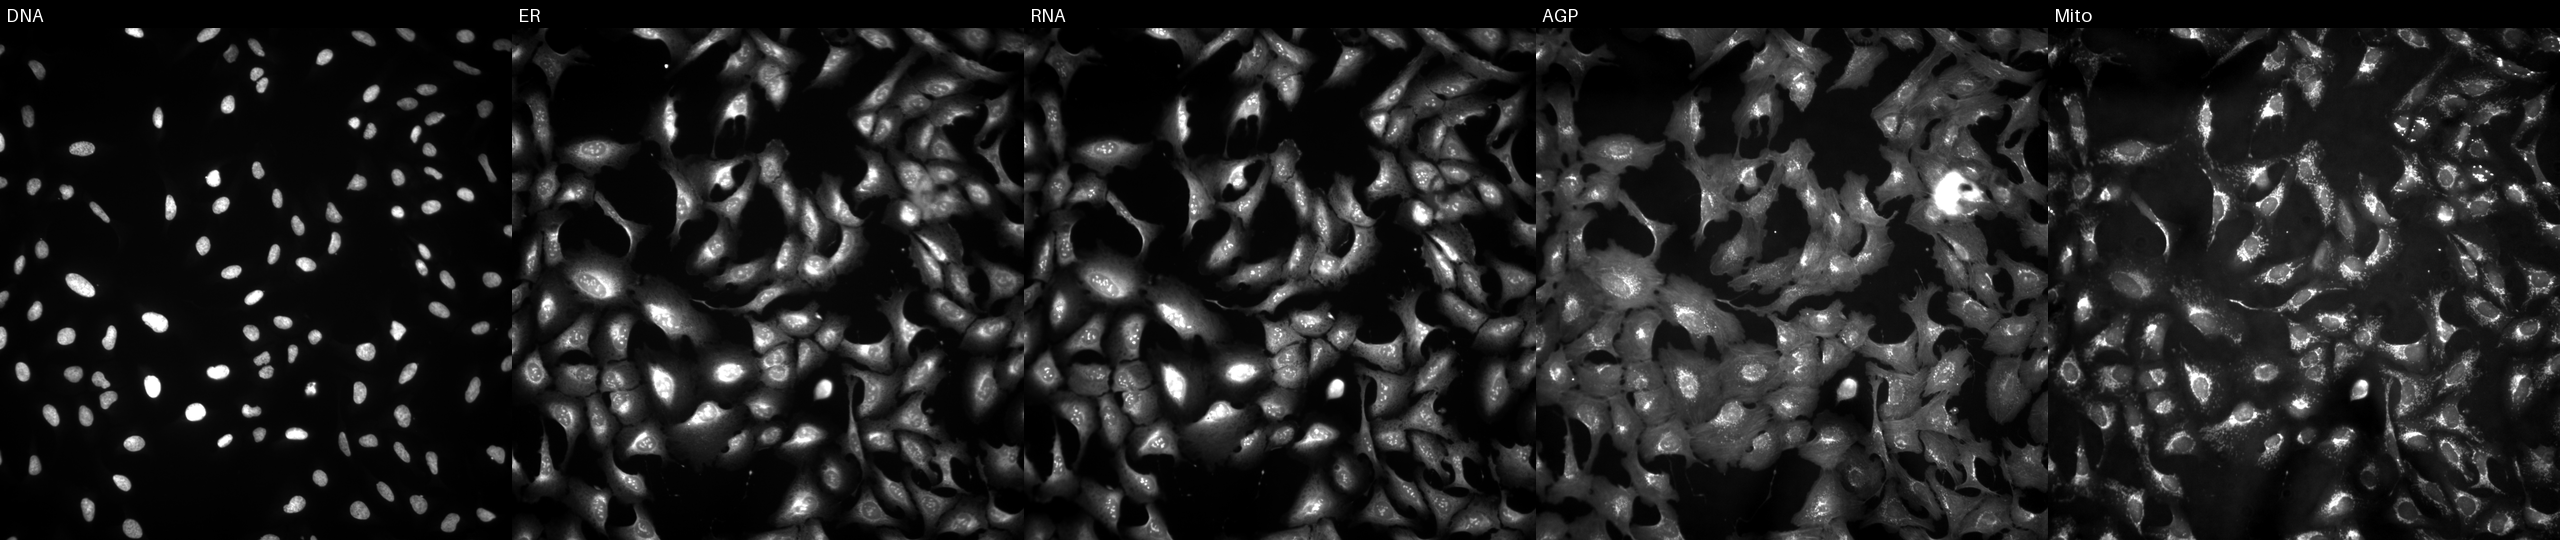
U2OS cells, Cell Painting assay, overexpressing TKTL1 via ORF transduction. Channels (left→right): DNA, ER, RNA, AGP, and Mito. Each panel is percentile-stretched 16-bit fluorescence. Source 4, plate BR00121543, well E21.